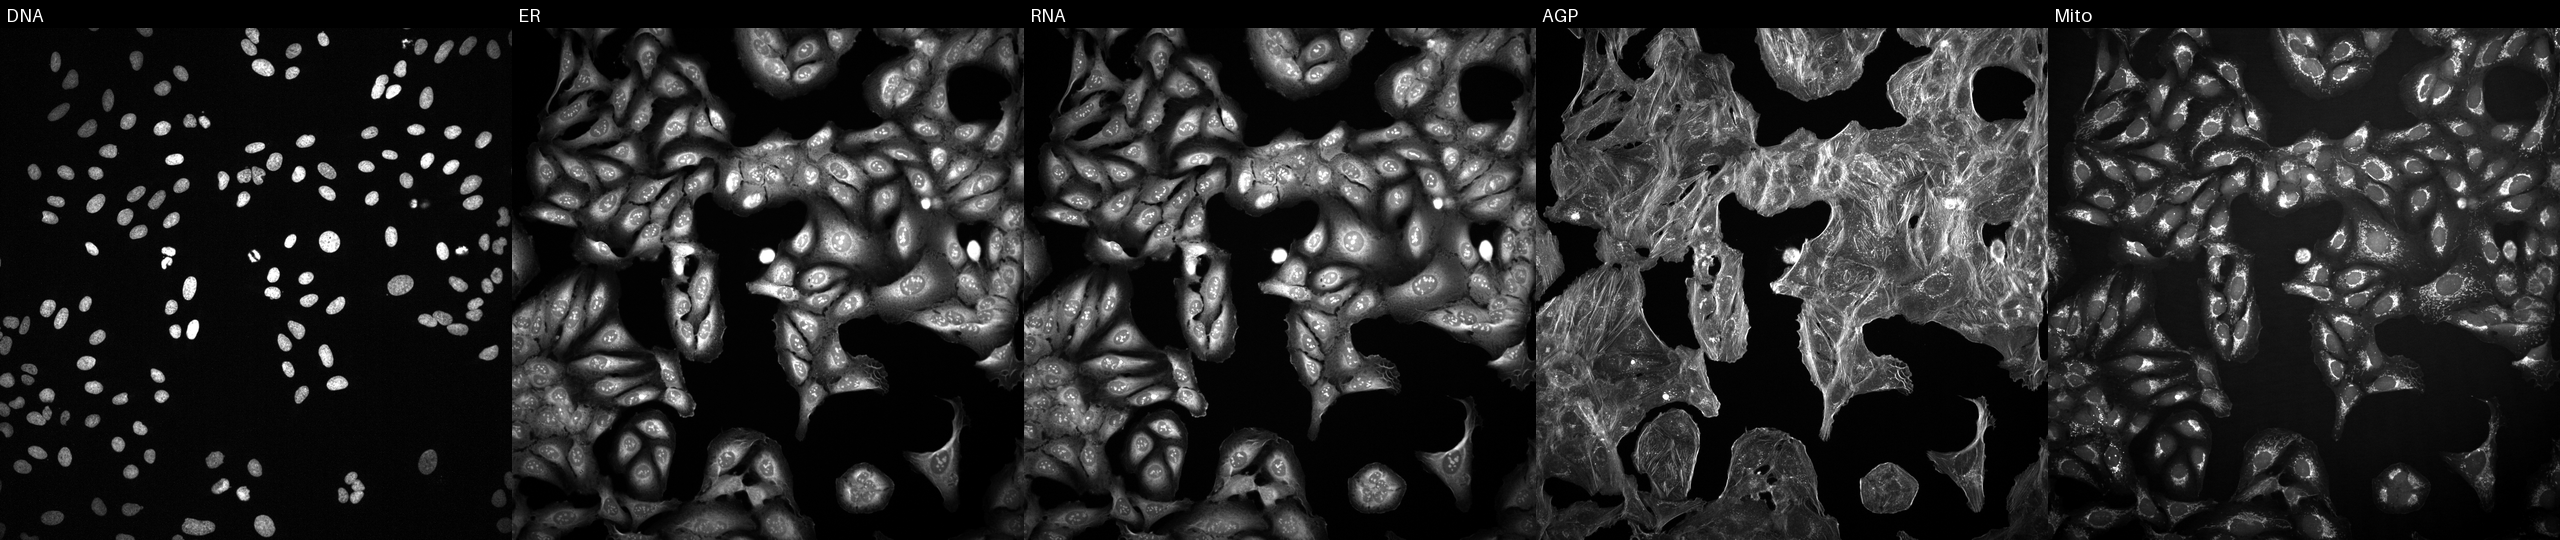
U2OS cells, Cell Painting assay, treated with a small-molecule compound (InChIKey NMUSYJAQQFHJEW-UHFFFAOYSA-N). From left to right: Hoechst 33342, concanavalin A, SYTO 14, phalloidin and WGA, MitoTracker. Each panel is percentile-stretched 16-bit fluorescence.